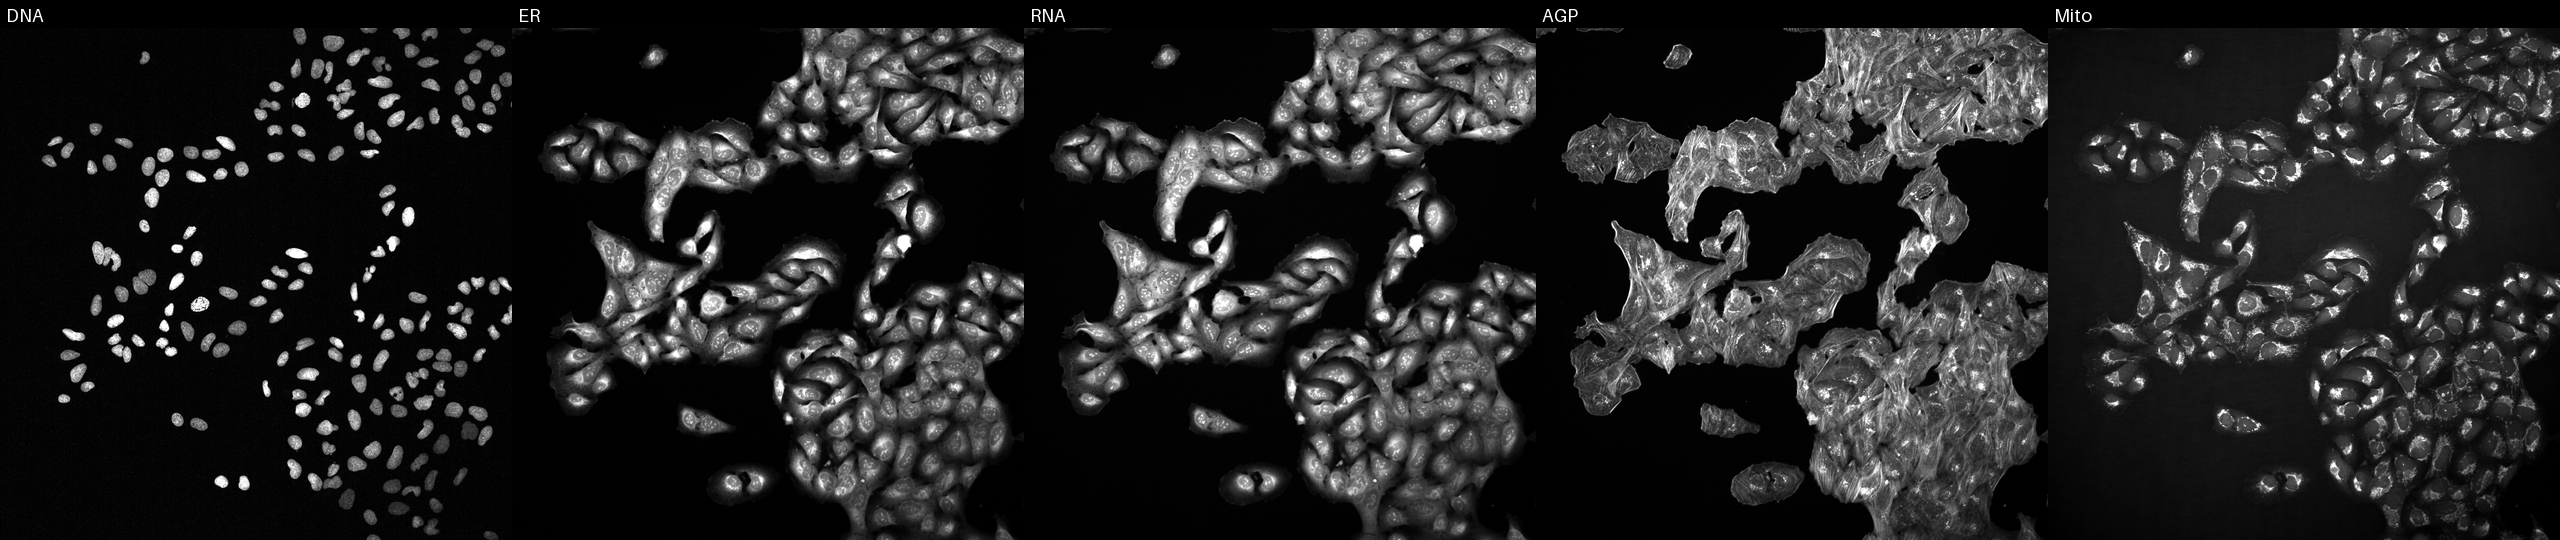
Channels (left→right): DNA (nuclei); ER (endoplasmic reticulum); RNA (nucleoli and cytoplasmic RNA); AGP (actin cytoskeleton, Golgi, and plasma membrane); Mito (mitochondria). U2OS osteosarcoma cells treated with NVS-PAK1-1 (positive-control compound) (JUMP id JCP2022_064022). Cell Painting assay, JUMP-CP dataset. Source 2, plate 1053601756, well J24.